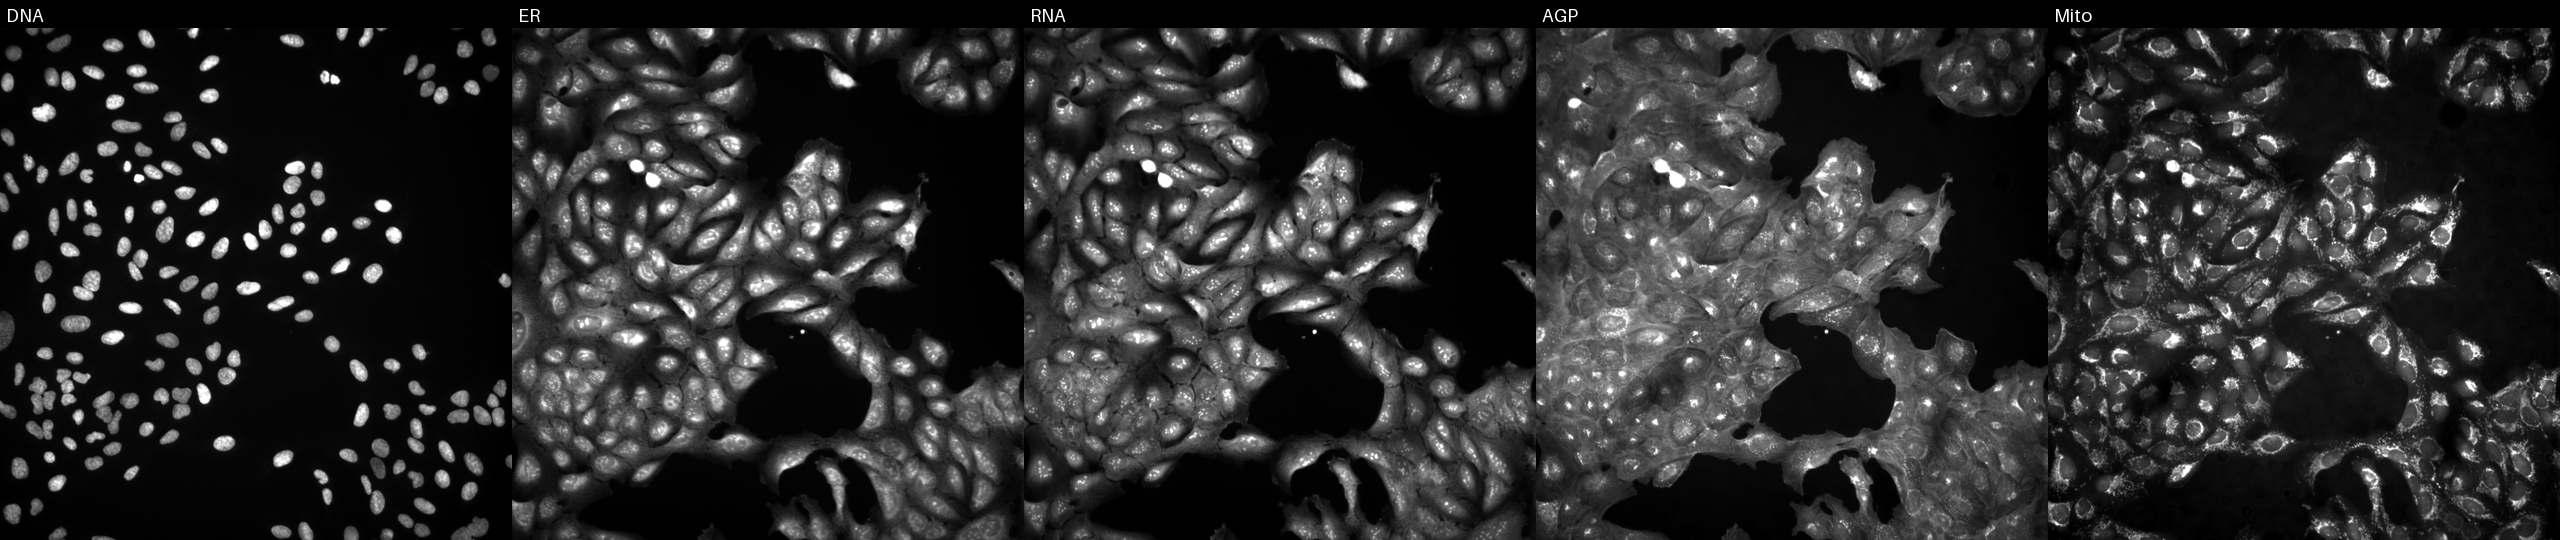
JUMP Cell Painting — ORF plate. U2OS cells untreated (empty-well control). The five panels, left to right, show DNA, ER, RNA, AGP, and Mito.